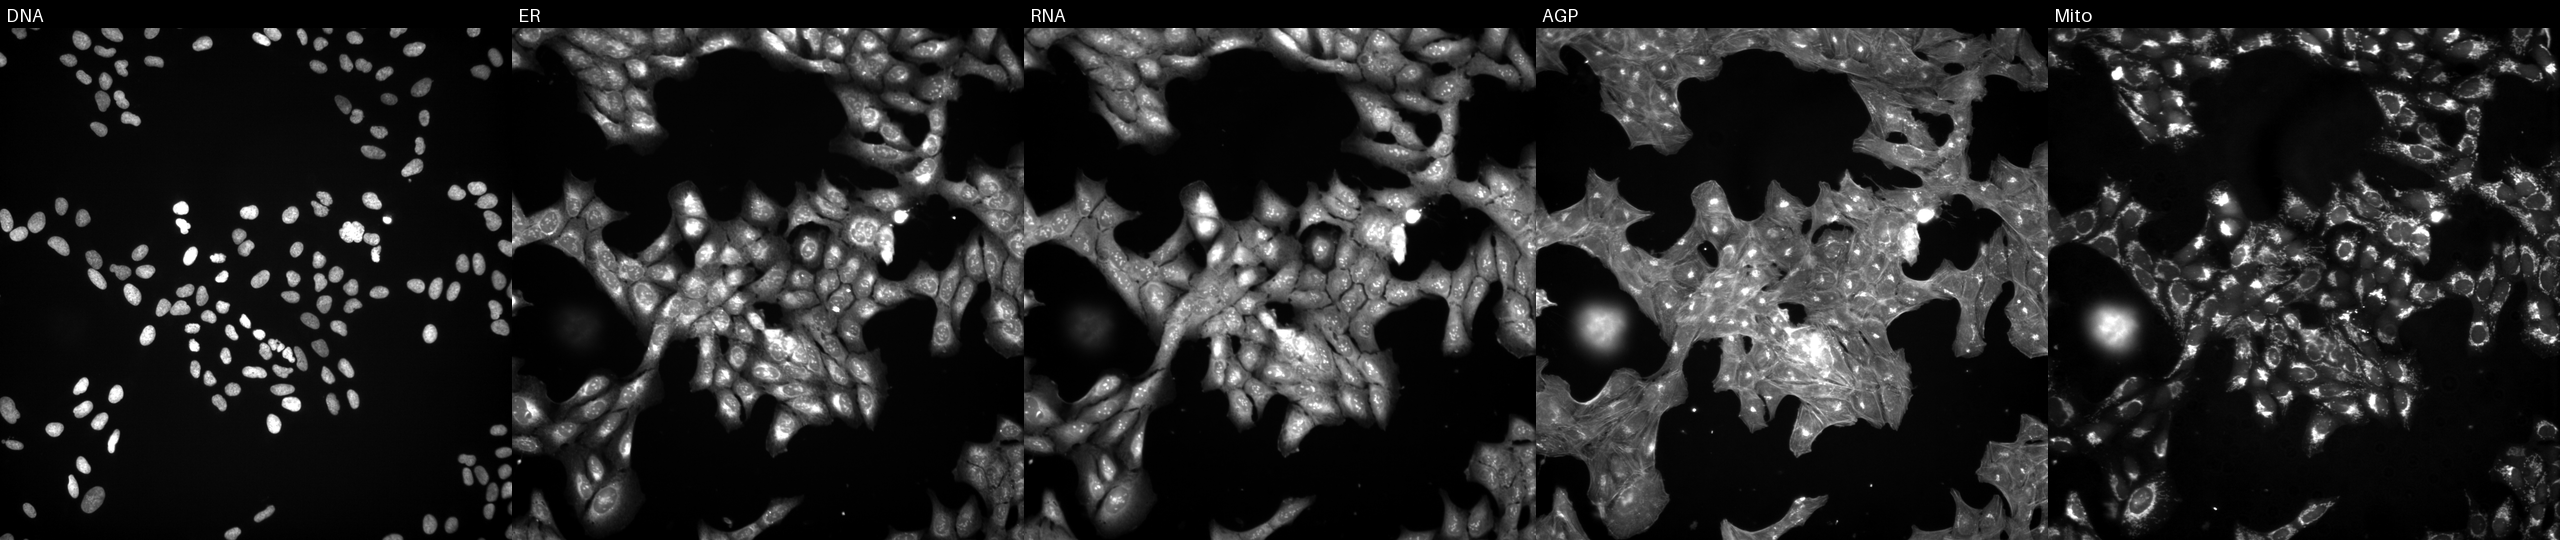
Five-channel Cell Painting image of U2OS cells exposed to DMSO alone as a negative control. The five panels, left to right, show DNA (nuclei); ER (endoplasmic reticulum); RNA (nucleoli and cytoplasmic RNA); AGP (actin cytoskeleton, Golgi, and plasma membrane); Mito (mitochondria).